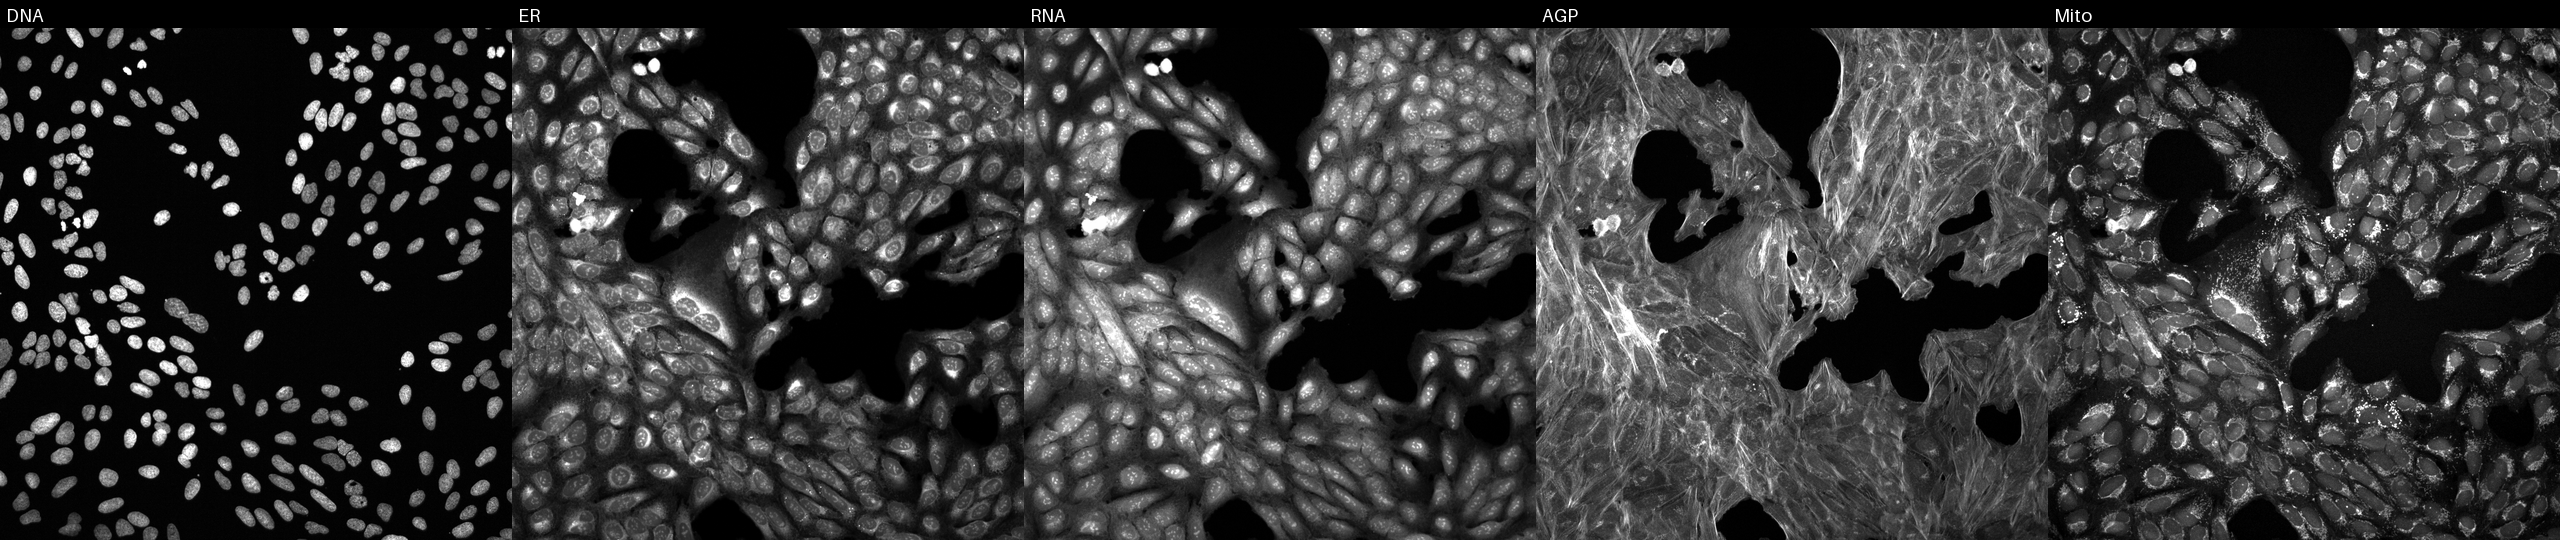
JUMP Cell Painting — TARGET2 plate. U2OS cells treated with dexamethasone (positive-control compound) (JUMP id JCP2022_025848). From left to right: DNA (nuclei); ER (endoplasmic reticulum); RNA (nucleoli and cytoplasmic RNA); AGP (actin cytoskeleton, Golgi, and plasma membrane); Mito (mitochondria).